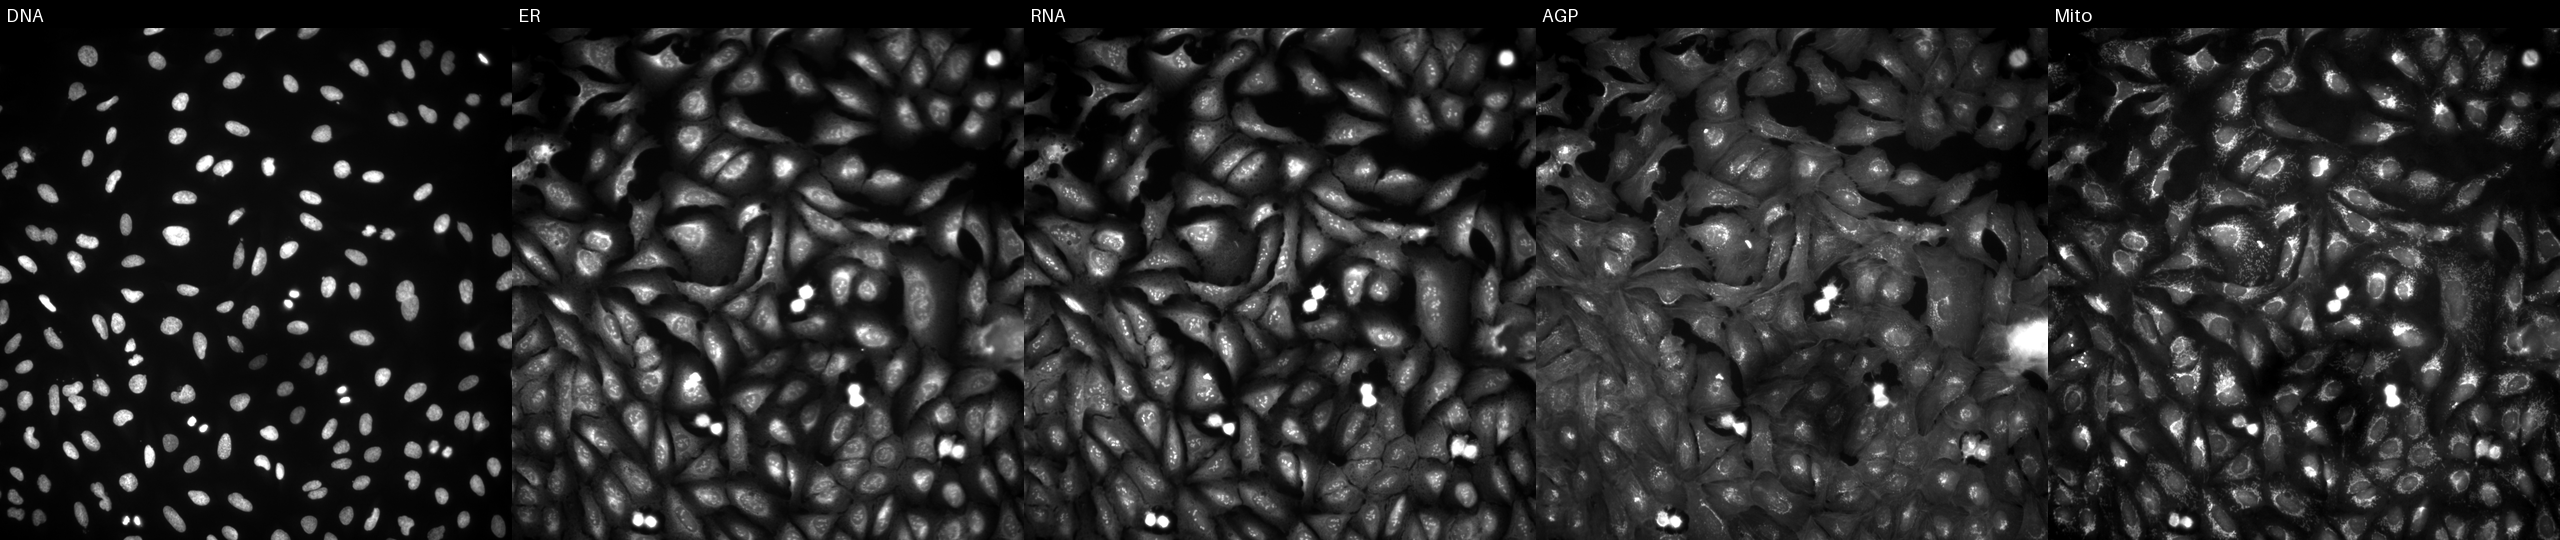
This image strip shows the five Cell Painting channels for a single field of U2OS cells with TIAF1 overexpressed (ORF). Panels show, left to right, DNA, ER, RNA, AGP, and Mito.